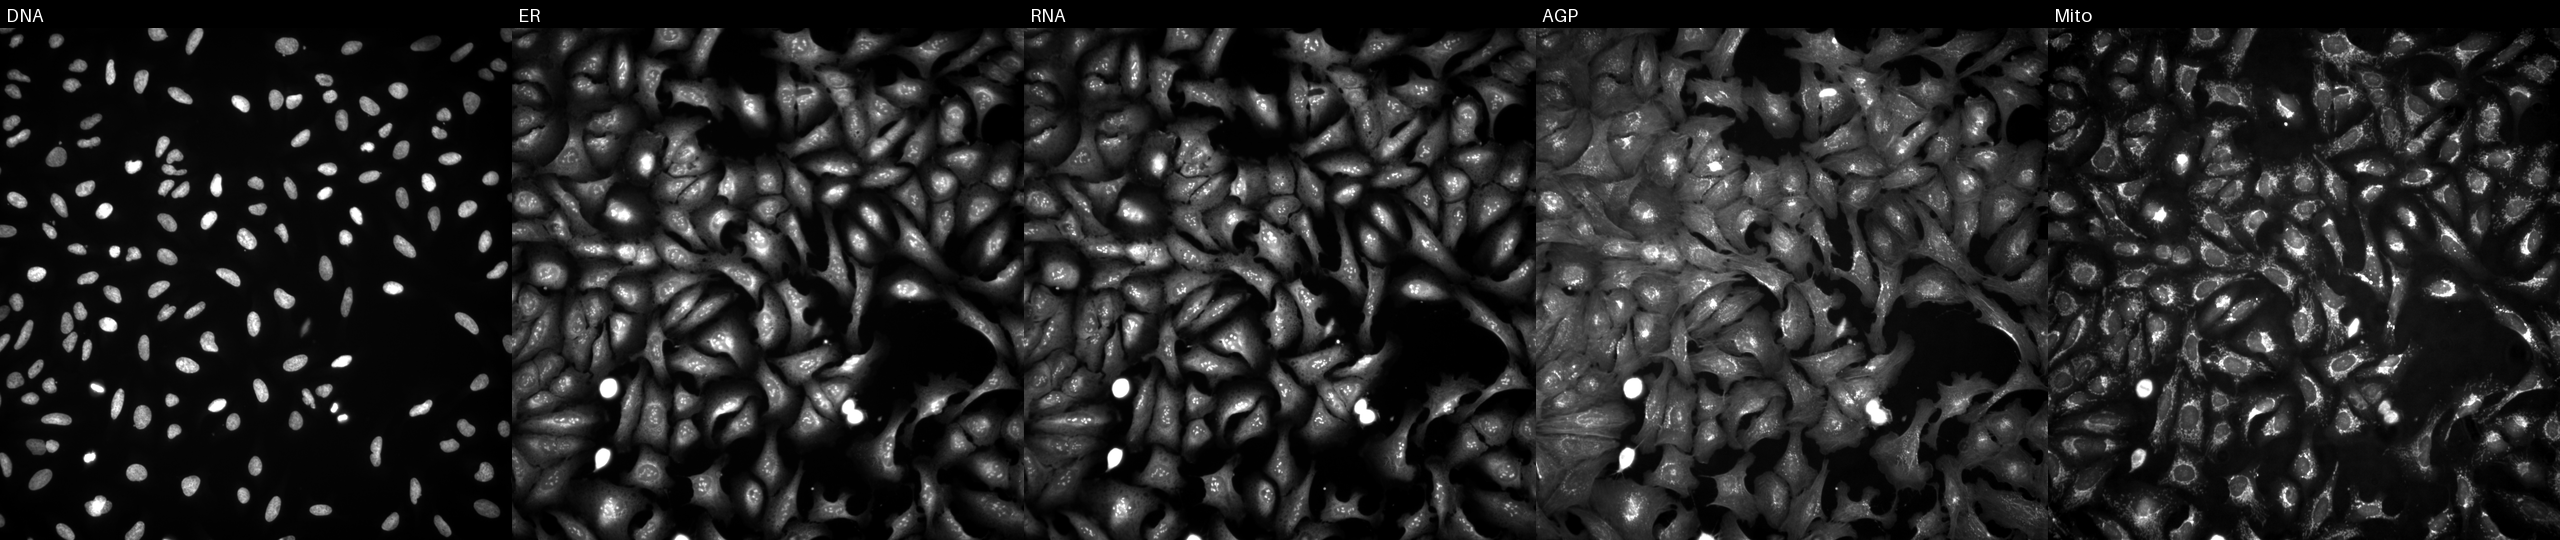
This image strip shows the five Cell Painting channels for a single field of U2OS cells untreated (empty-well control). Channels (left→right): Hoechst 33342, concanavalin A, SYTO 14, phalloidin and WGA, MitoTracker.